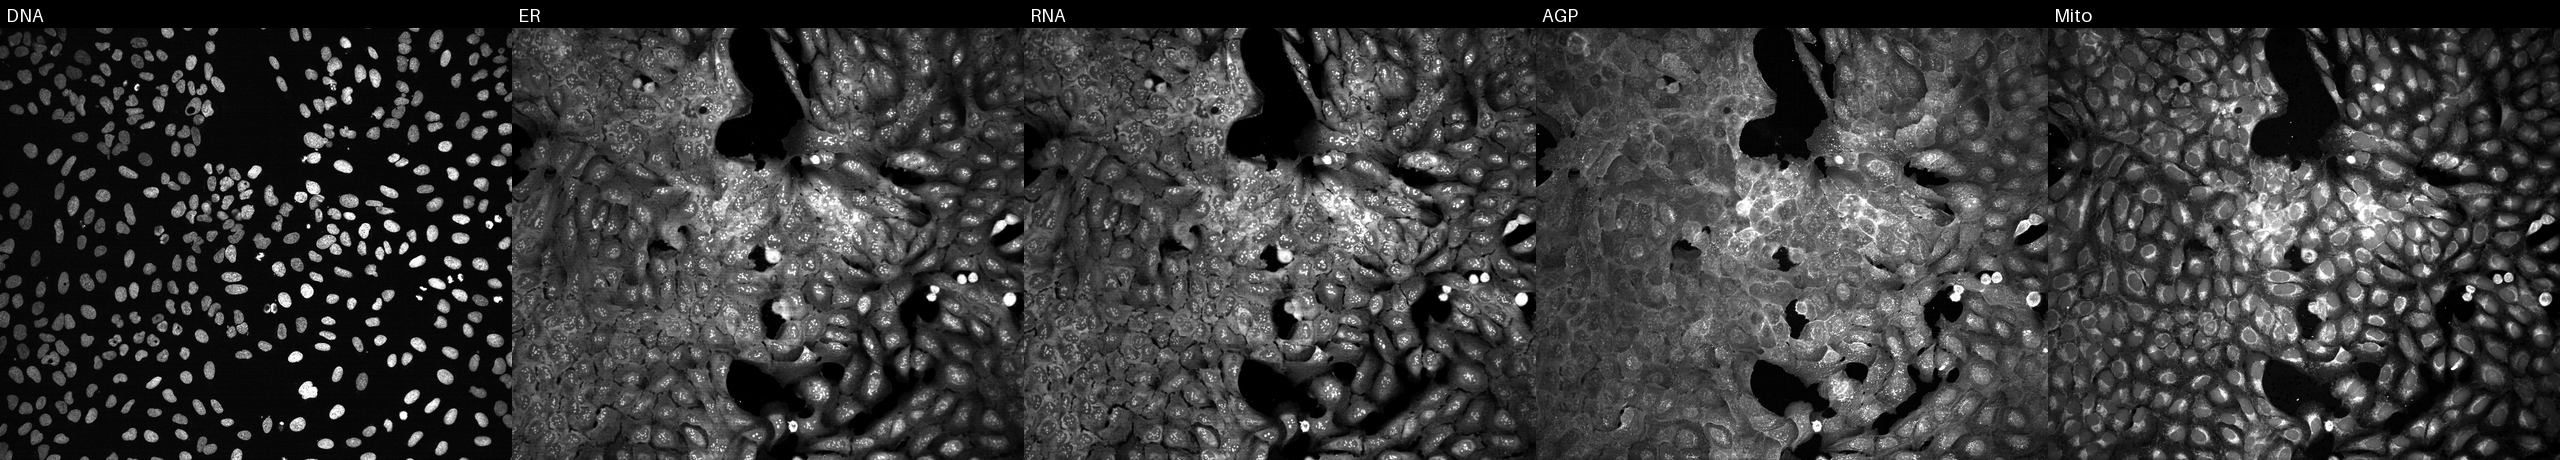
JUMP Cell Painting — CRISPR plate. U2OS cells with IL13RA1 knocked out by CRISPR (JUMP id JCP2022_803368). From left to right: Hoechst 33342, concanavalin A, SYTO 14, phalloidin and WGA, MitoTracker.